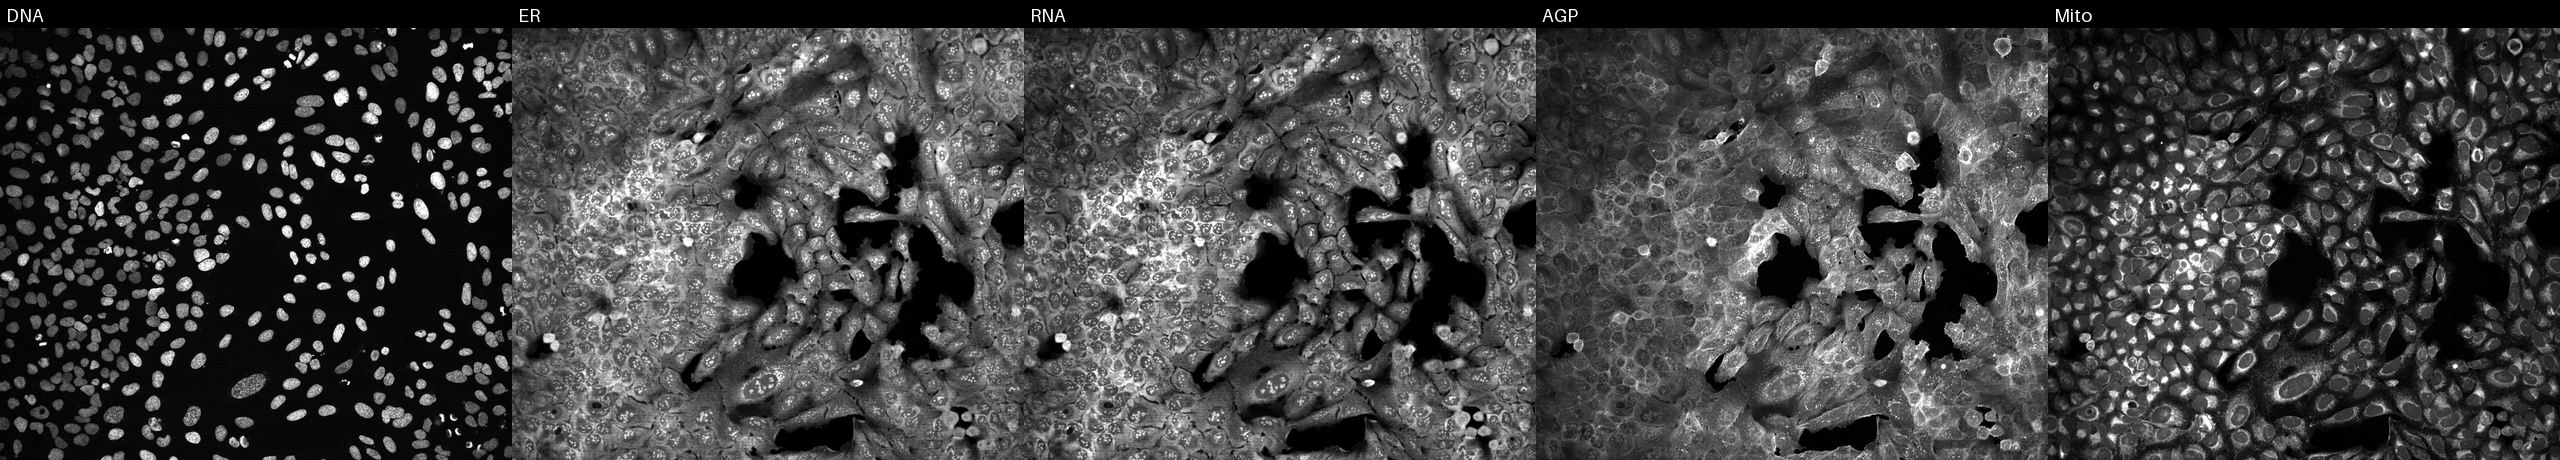
JUMP Cell Painting — CRISPR plate. U2OS cells following CRISPR knockout of TMPRSS11A (JUMP id JCP2022_807140). Channels (left→right): DNA (nuclei); ER (endoplasmic reticulum); RNA (nucleoli and cytoplasmic RNA); AGP (actin cytoskeleton, Golgi, and plasma membrane); Mito (mitochondria). Source 13, plate CP-CC9-R6-19, well L19.